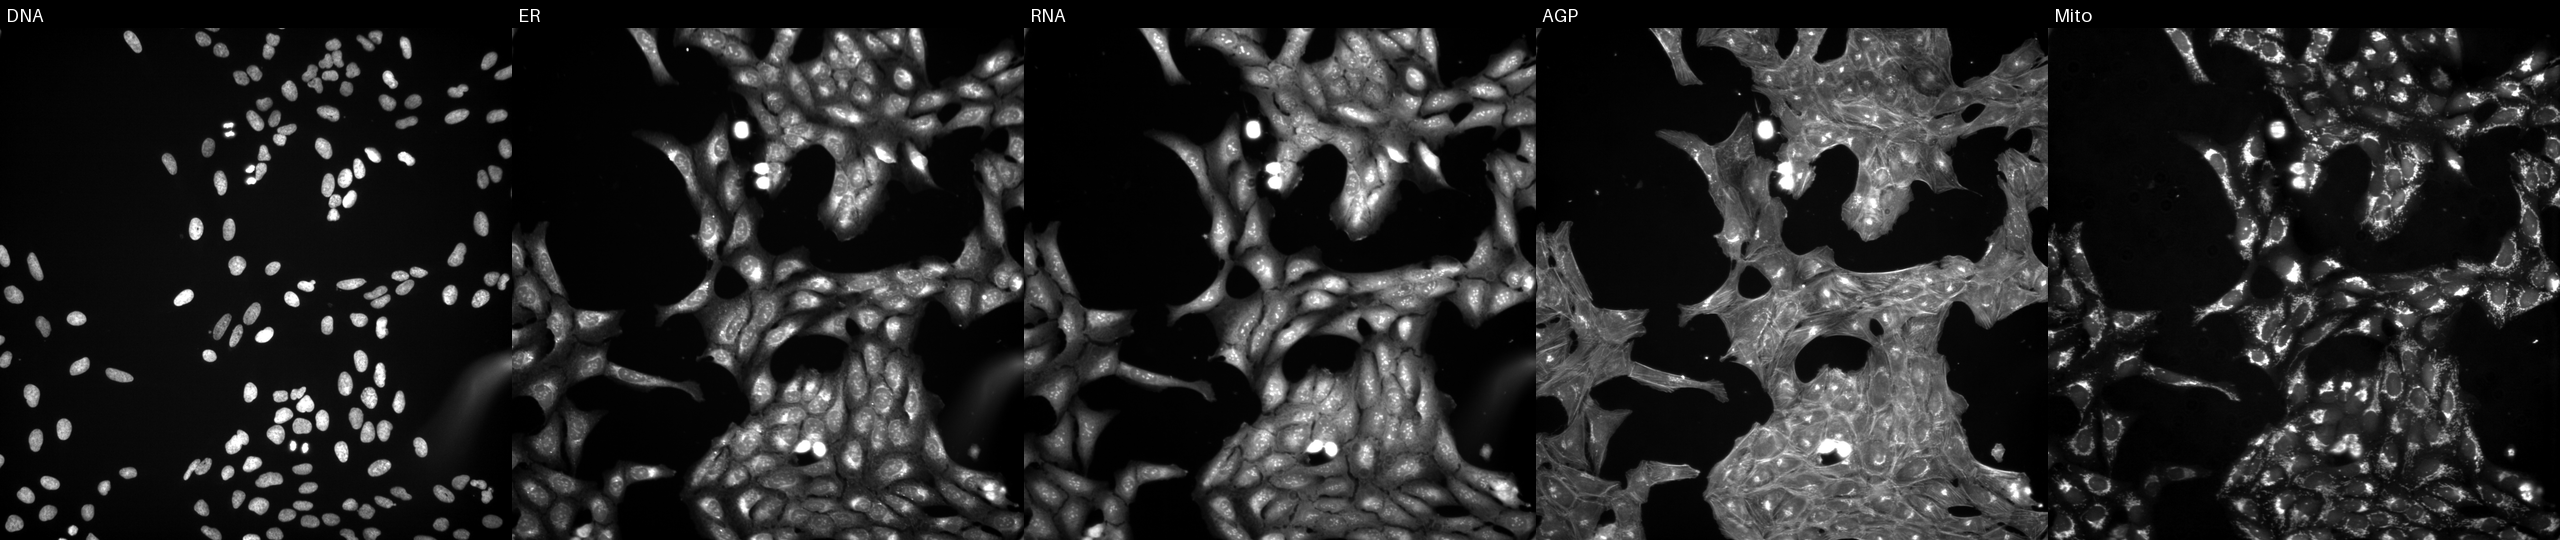
U2OS cells, Cell Painting assay, exposed to a small-molecule compound (InChIKey VHOGYURTWQBHIL-UHFFFAOYSA-N). From left to right: DNA, ER, RNA, AGP, and Mito. Each panel is percentile-stretched 16-bit fluorescence. Source 3, plate JCPQC053, well N10.